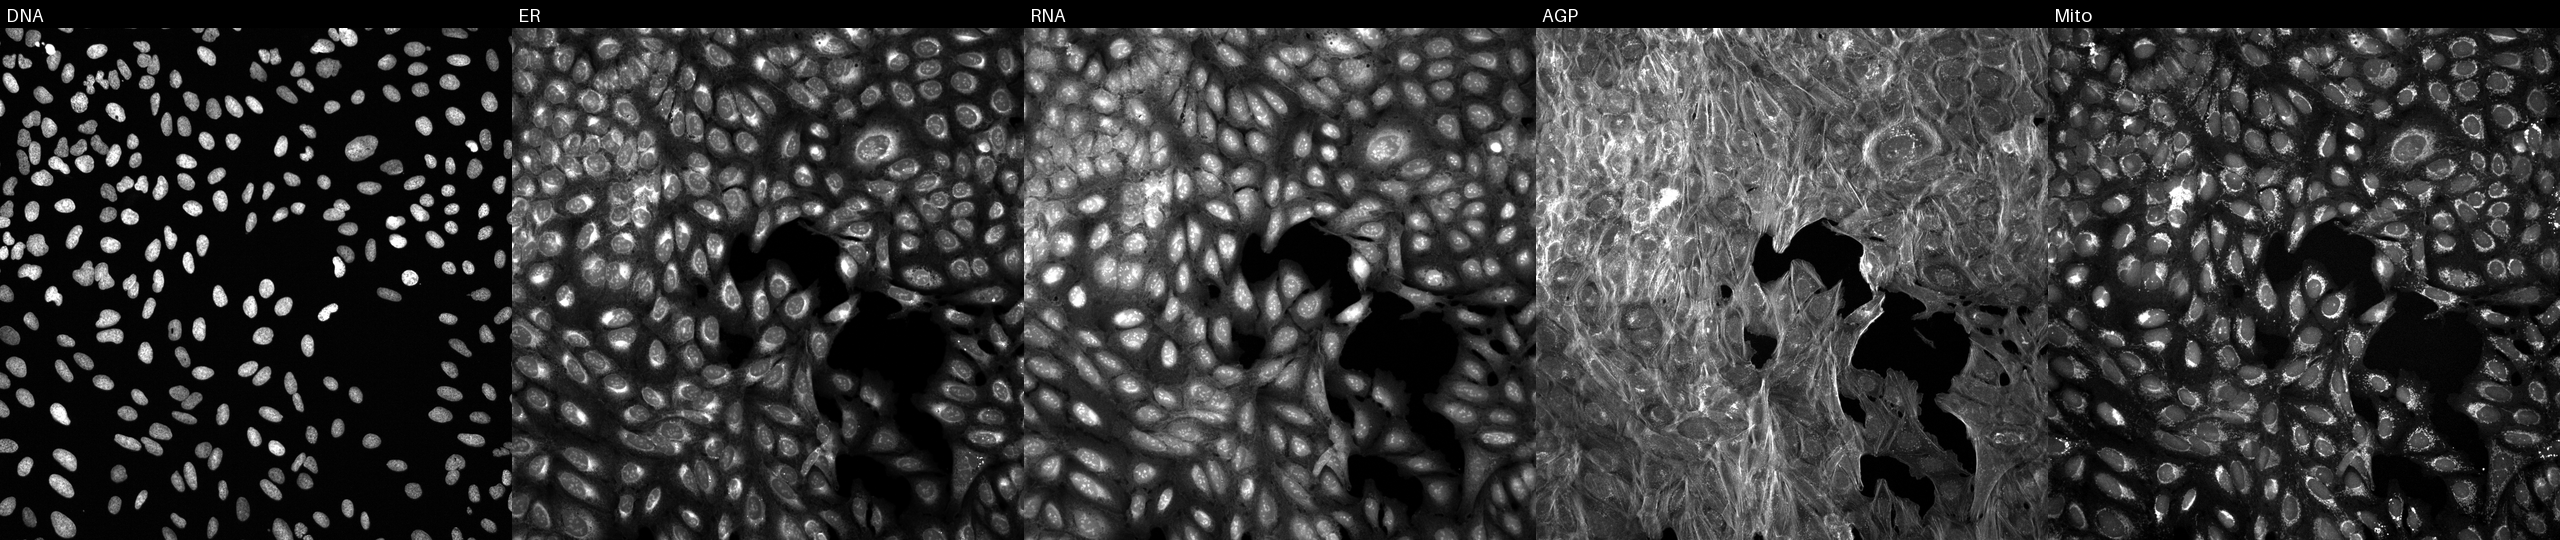
High-content fluorescence microscopy (Cell Painting). Cell line: U2OS. Perturbation: exposed to DMSO alone as a negative control. From left to right: DNA (nuclei); ER (endoplasmic reticulum); RNA (nucleoli and cytoplasmic RNA); AGP (actin cytoskeleton, Golgi, and plasma membrane); Mito (mitochondria). Source 6, plate 110000294901, well G19.